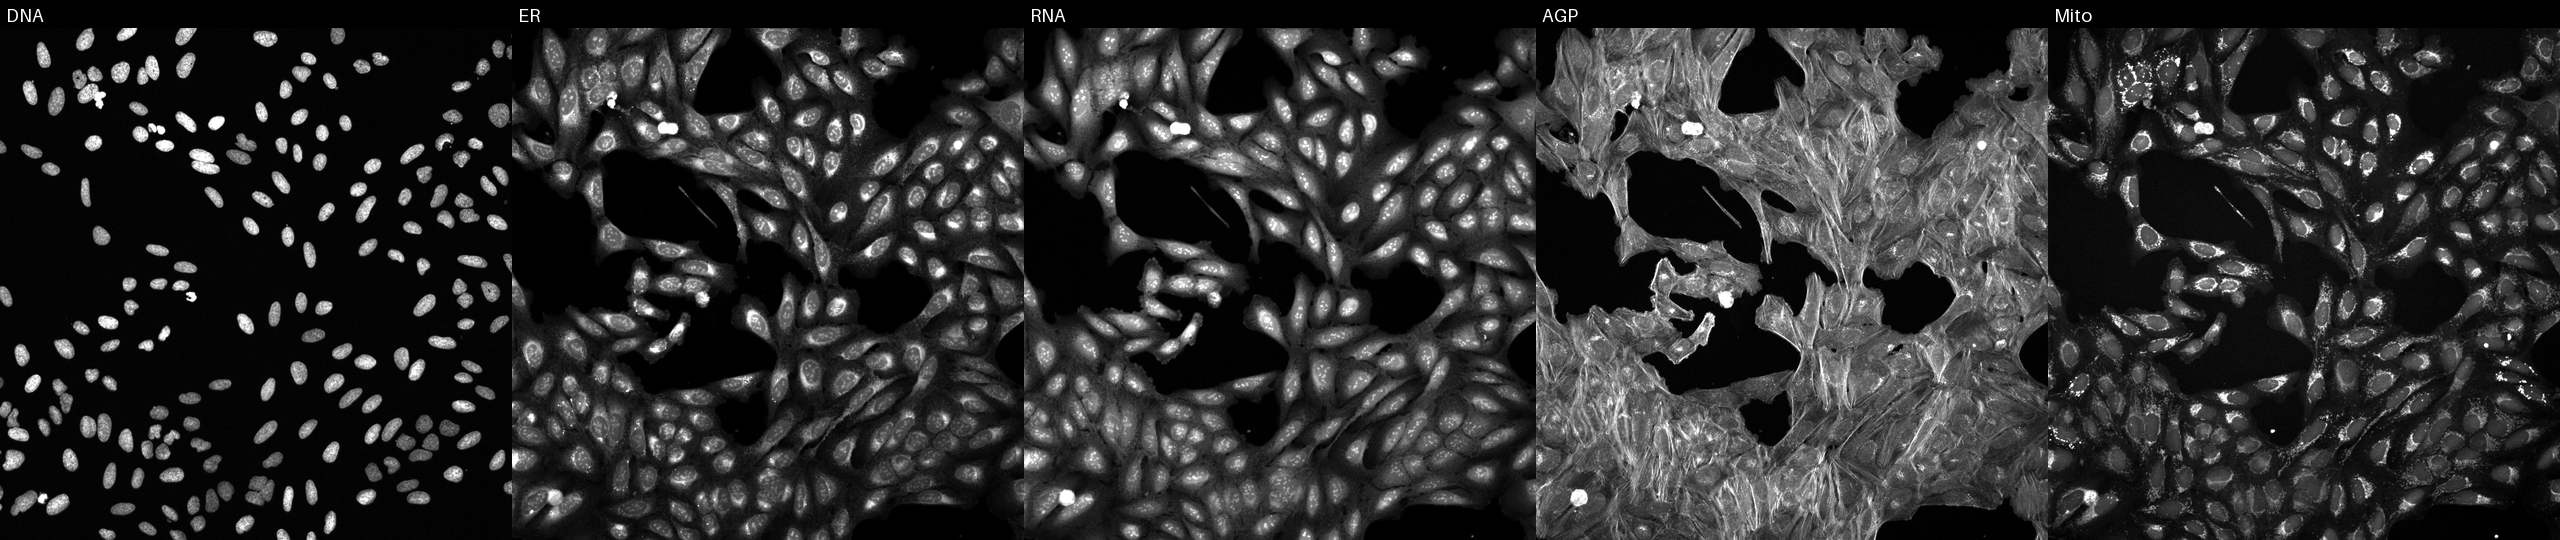
Channels (left→right): DNA (nuclei); ER (endoplasmic reticulum); RNA (nucleoli and cytoplasmic RNA); AGP (actin cytoskeleton, Golgi, and plasma membrane); Mito (mitochondria). U2OS osteosarcoma cells exposed to the positive-control compound aloxistatin (JUMP id JCP2022_085227). Cell Painting assay, JUMP-CP dataset.